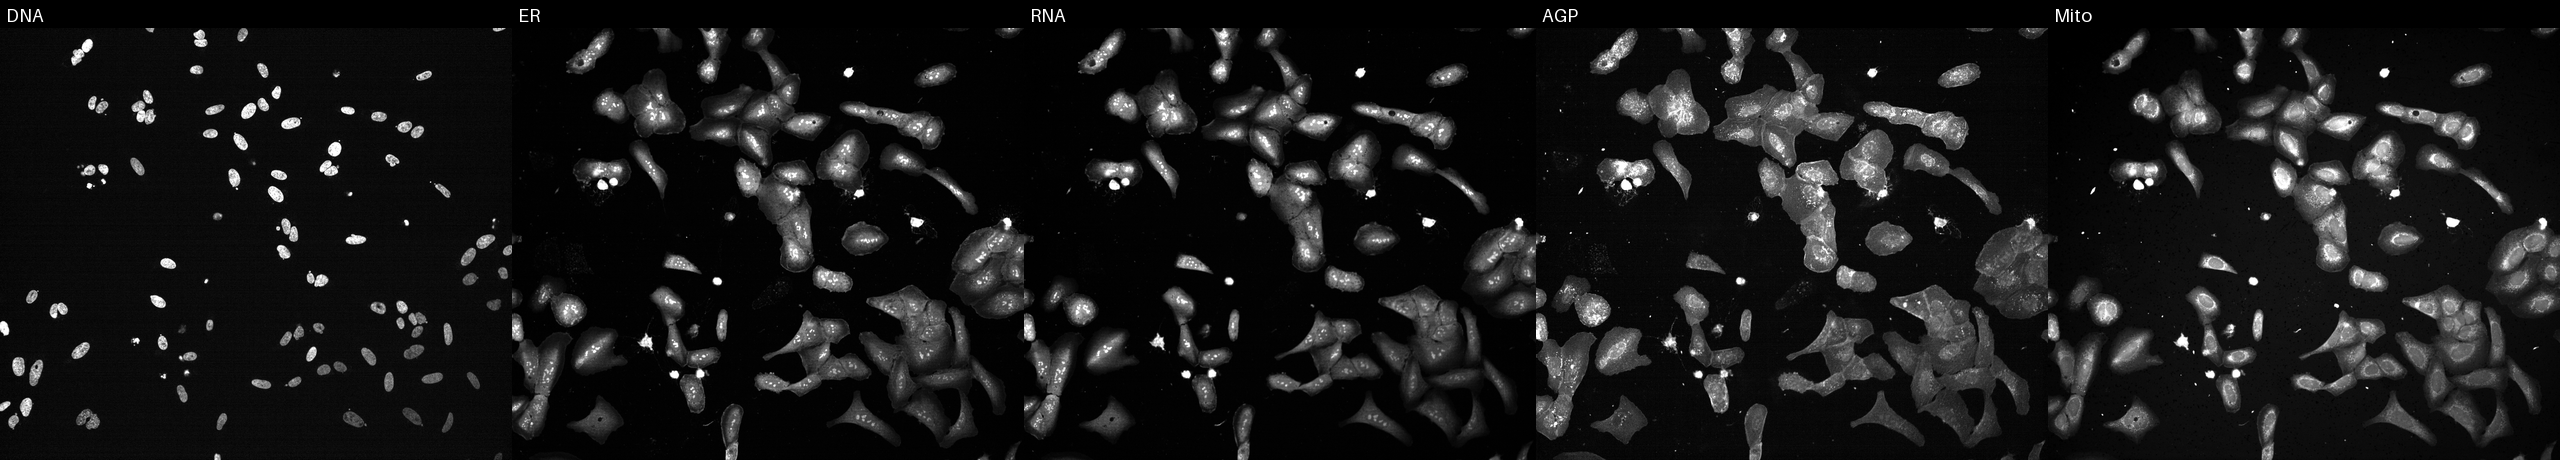
High-content fluorescence microscopy (Cell Painting). Cell line: U2OS. Perturbation: with MAT2A knocked out by CRISPR. From left to right: DNA, ER, RNA, AGP, and Mito.